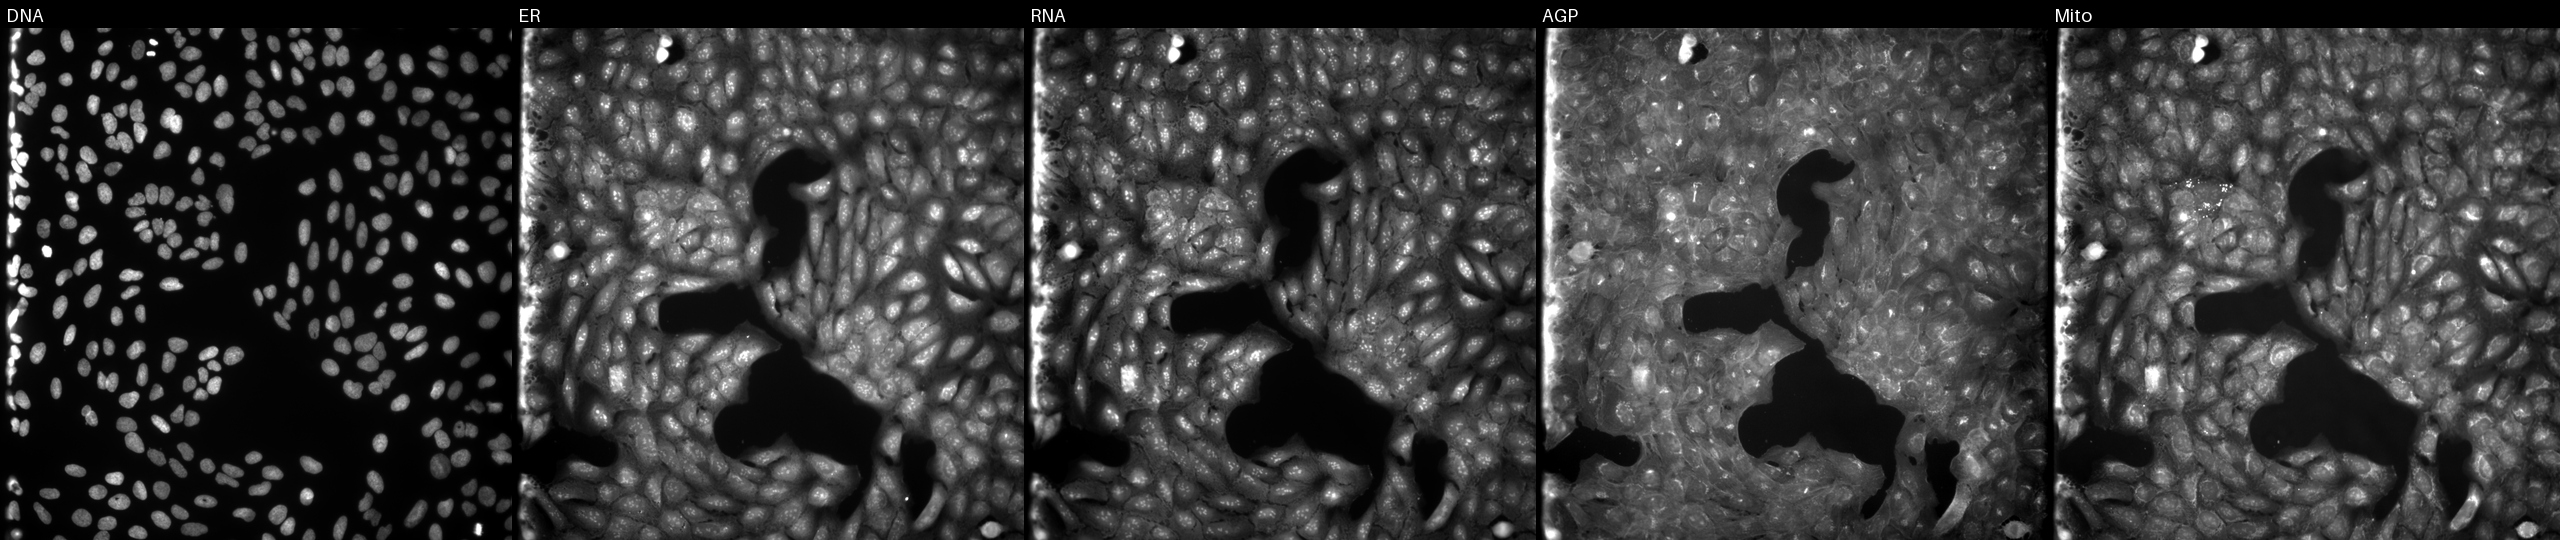
JUMP Cell Painting — COMPOUND plate. U2OS cells treated with a small-molecule compound (JUMP id JCP2022_048338). Channels (left→right): DNA, ER, RNA, AGP, and Mito. Source 9, plate GR00003381, well L10.